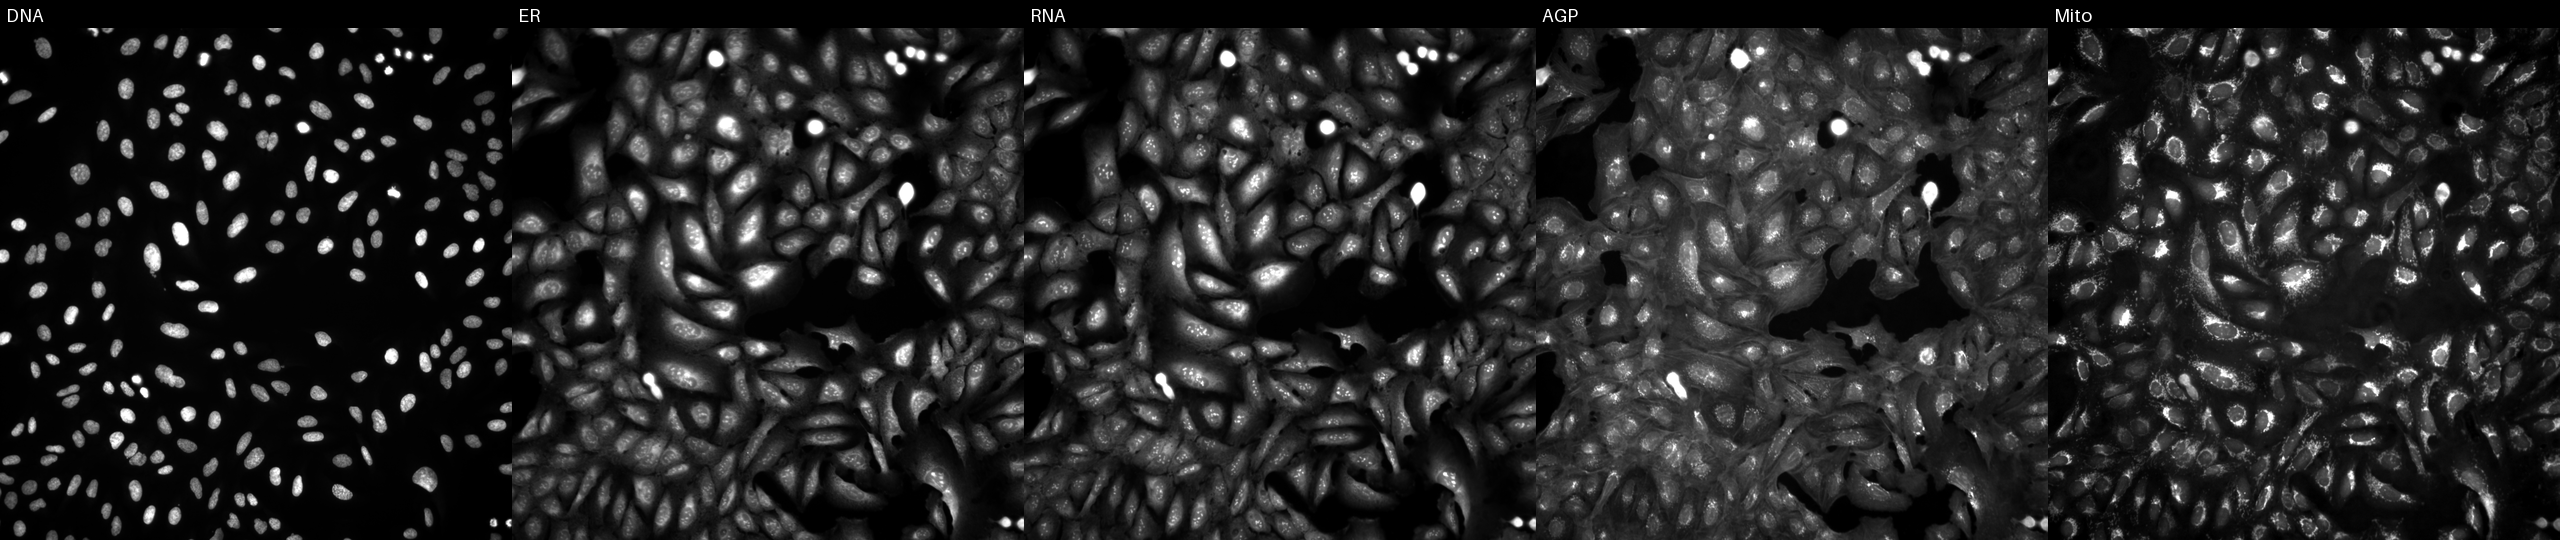
JUMP Cell Painting — ORF plate. U2OS cells in an empty control well (no perturbation) (JUMP id JCP2022_999999). Panels show, left to right, Hoechst 33342, concanavalin A, SYTO 14, phalloidin and WGA, MitoTracker. Source 4, plate BR00124793, well J04.